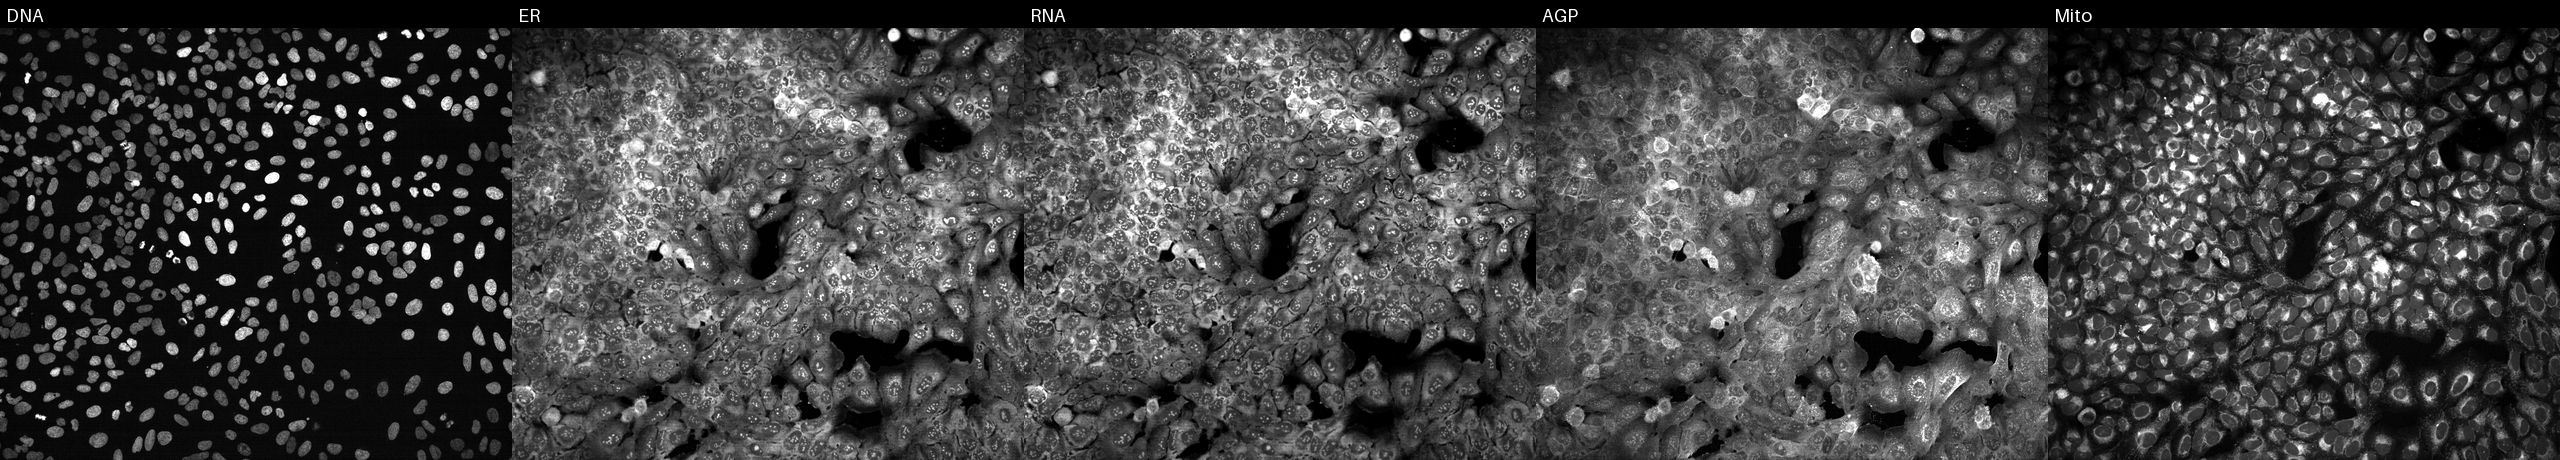
High-content fluorescence microscopy (Cell Painting). Cell line: U2OS. Perturbation: following CRISPR knockout of B2M. Channels (left→right): DNA, ER, RNA, AGP, and Mito.